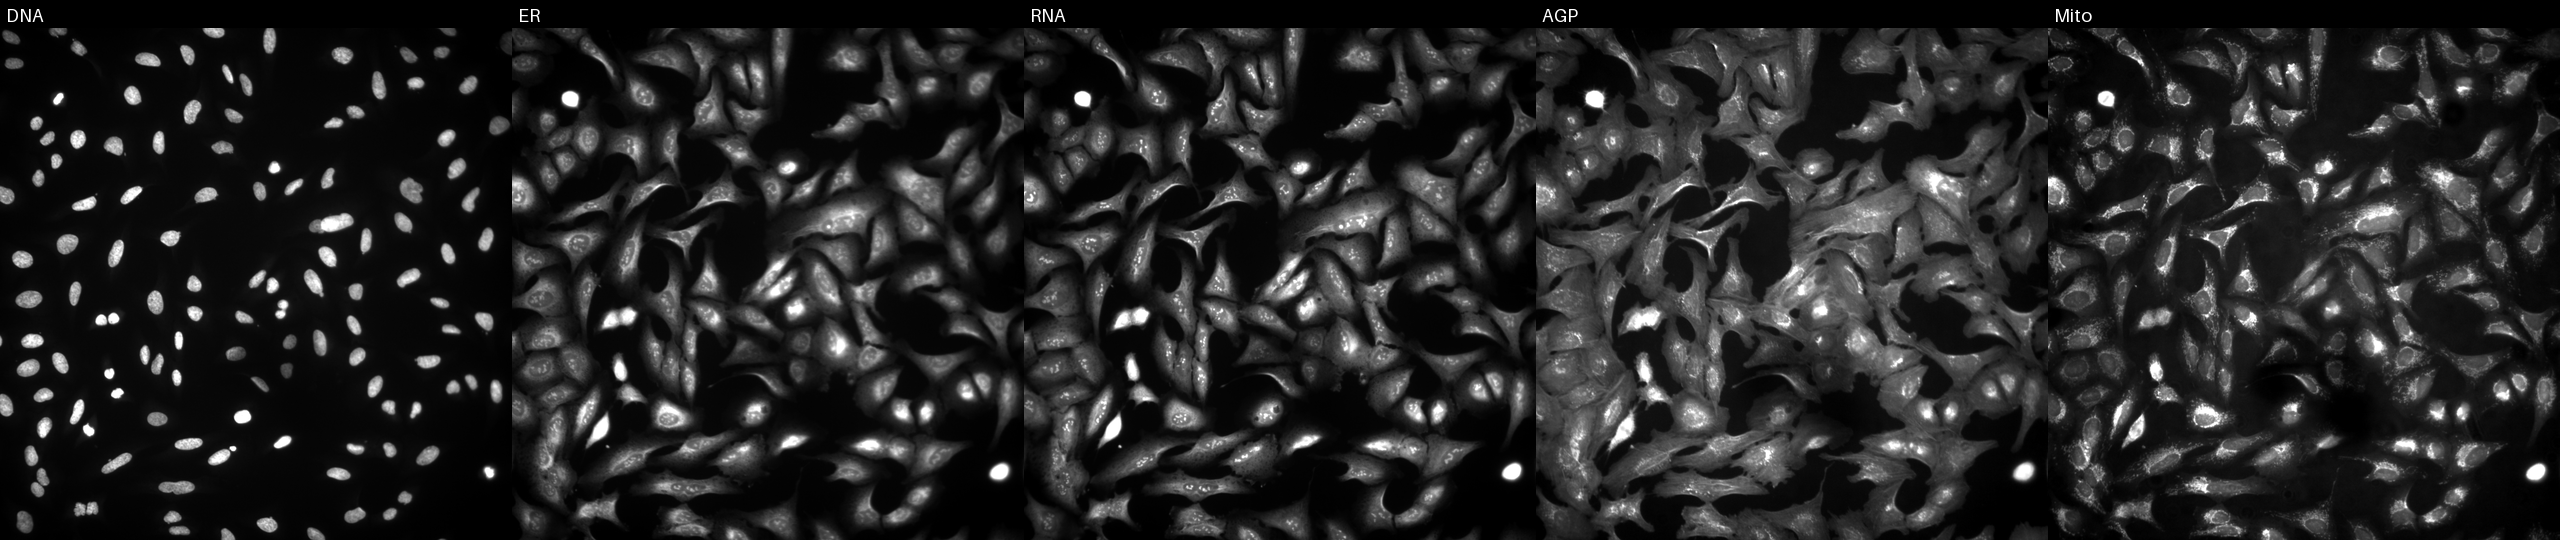
The five panels, left to right, show Hoechst 33342, concanavalin A, SYTO 14, phalloidin and WGA, MitoTracker. U2OS osteosarcoma cells overexpressing PRB1 via ORF transduction. Cell Painting assay, JUMP-CP dataset.